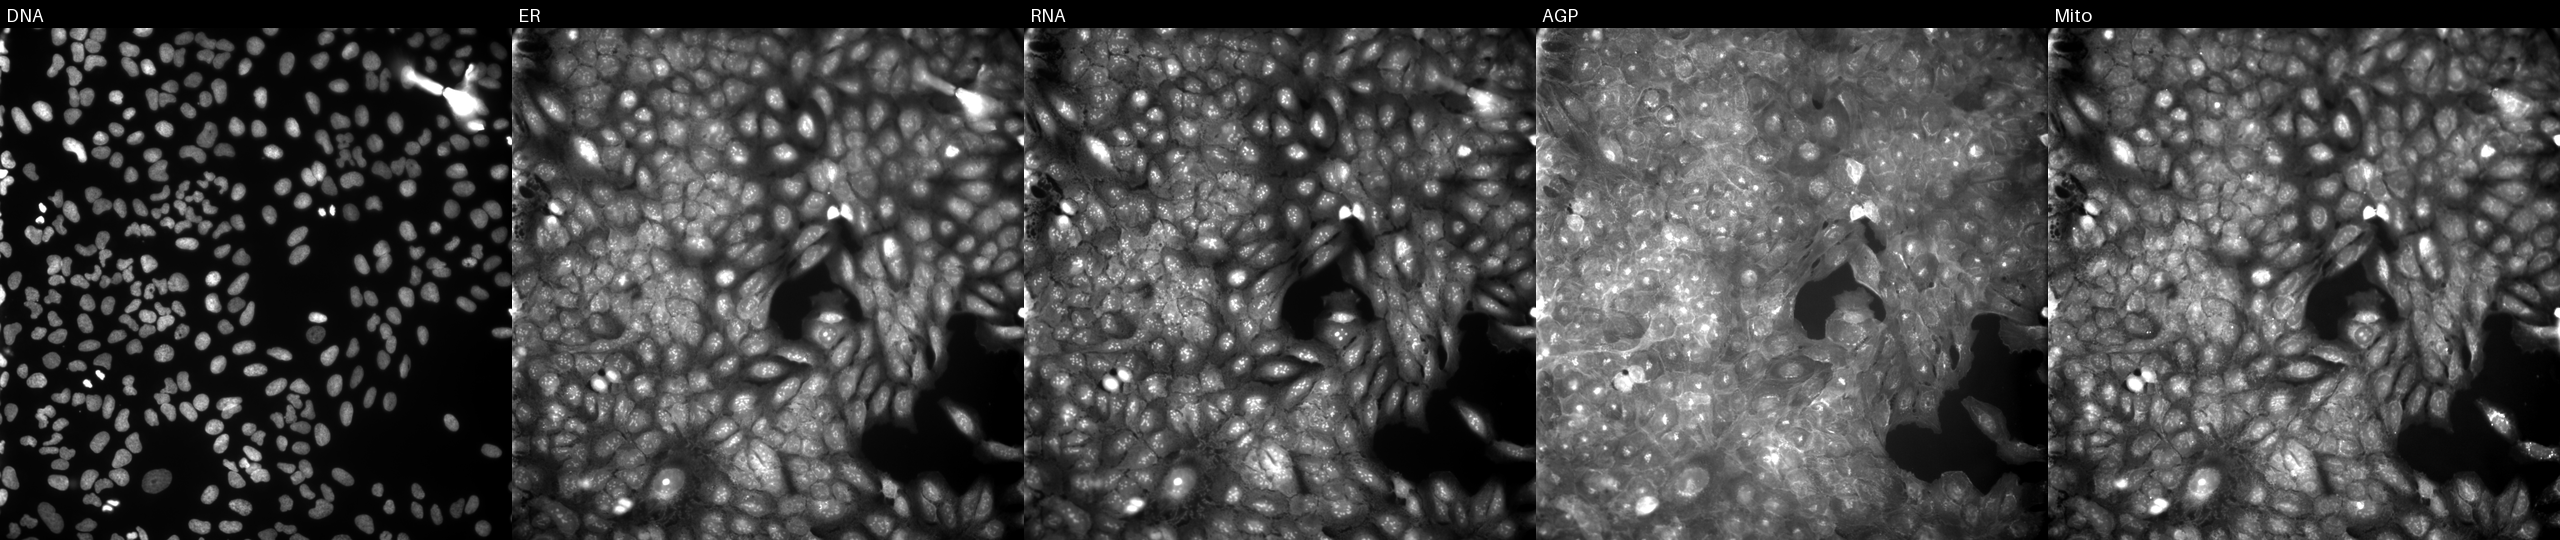
U2OS cells, Cell Painting assay, perturbed with a small-molecule compound. The five panels, left to right, show DNA (nuclei); ER (endoplasmic reticulum); RNA (nucleoli and cytoplasmic RNA); AGP (actin cytoskeleton, Golgi, and plasma membrane); Mito (mitochondria). Each panel is percentile-stretched 16-bit fluorescence. Source 9, plate GR00003382, well X14.